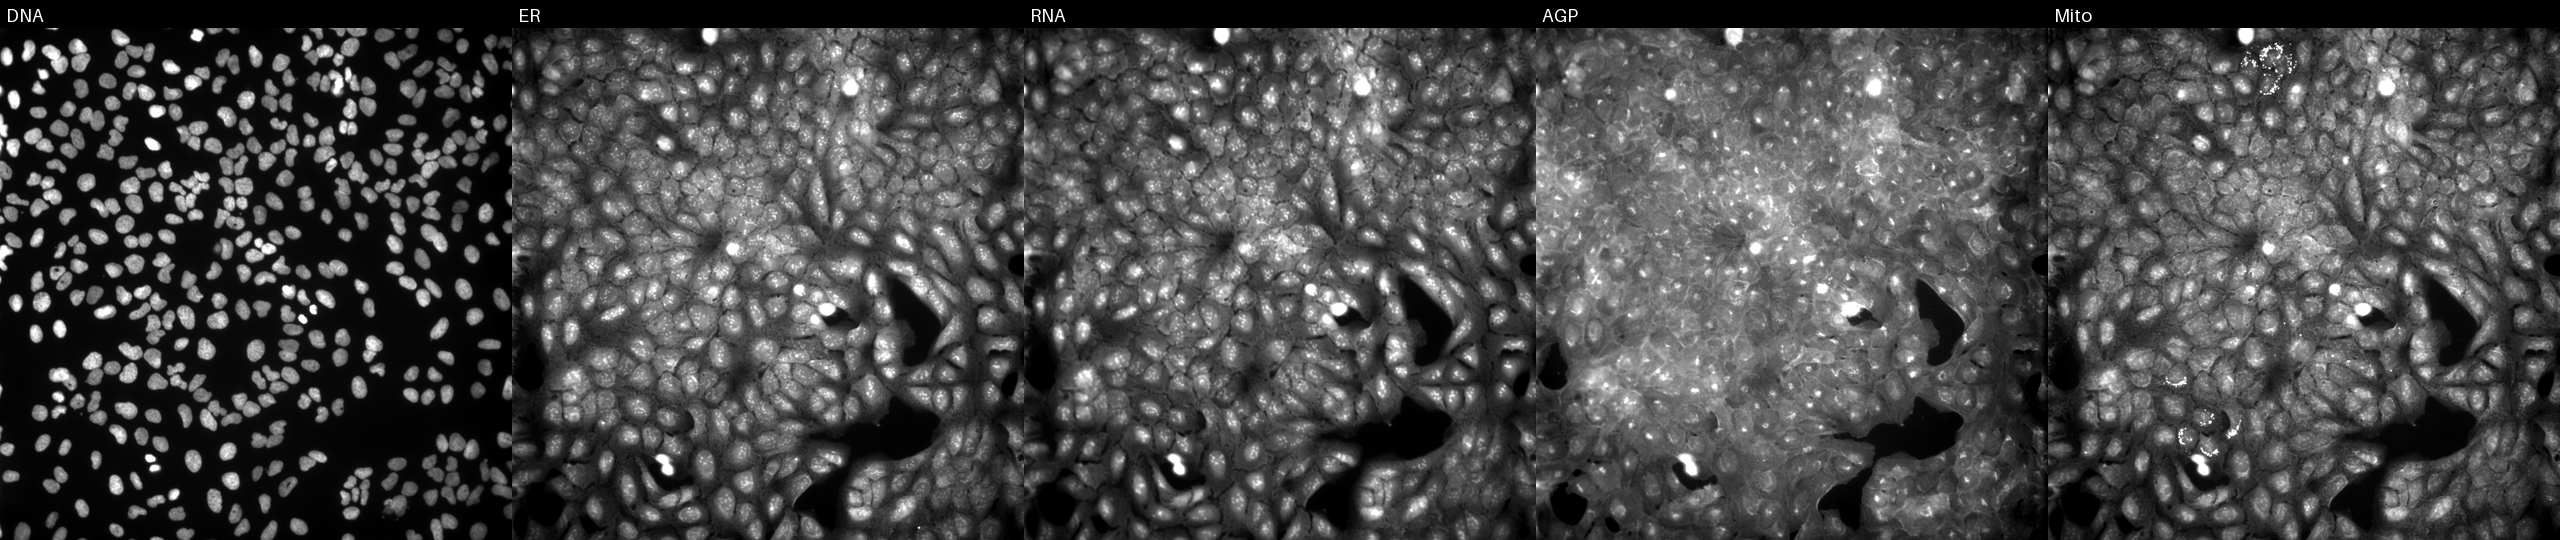
Panels show, left to right, Hoechst 33342, concanavalin A, SYTO 14, phalloidin and WGA, MitoTracker. U2OS osteosarcoma cells treated with a small-molecule compound (InChIKey ZEILJVYYURFFAD-UHFFFAOYSA-N). Cell Painting assay, JUMP-CP dataset.